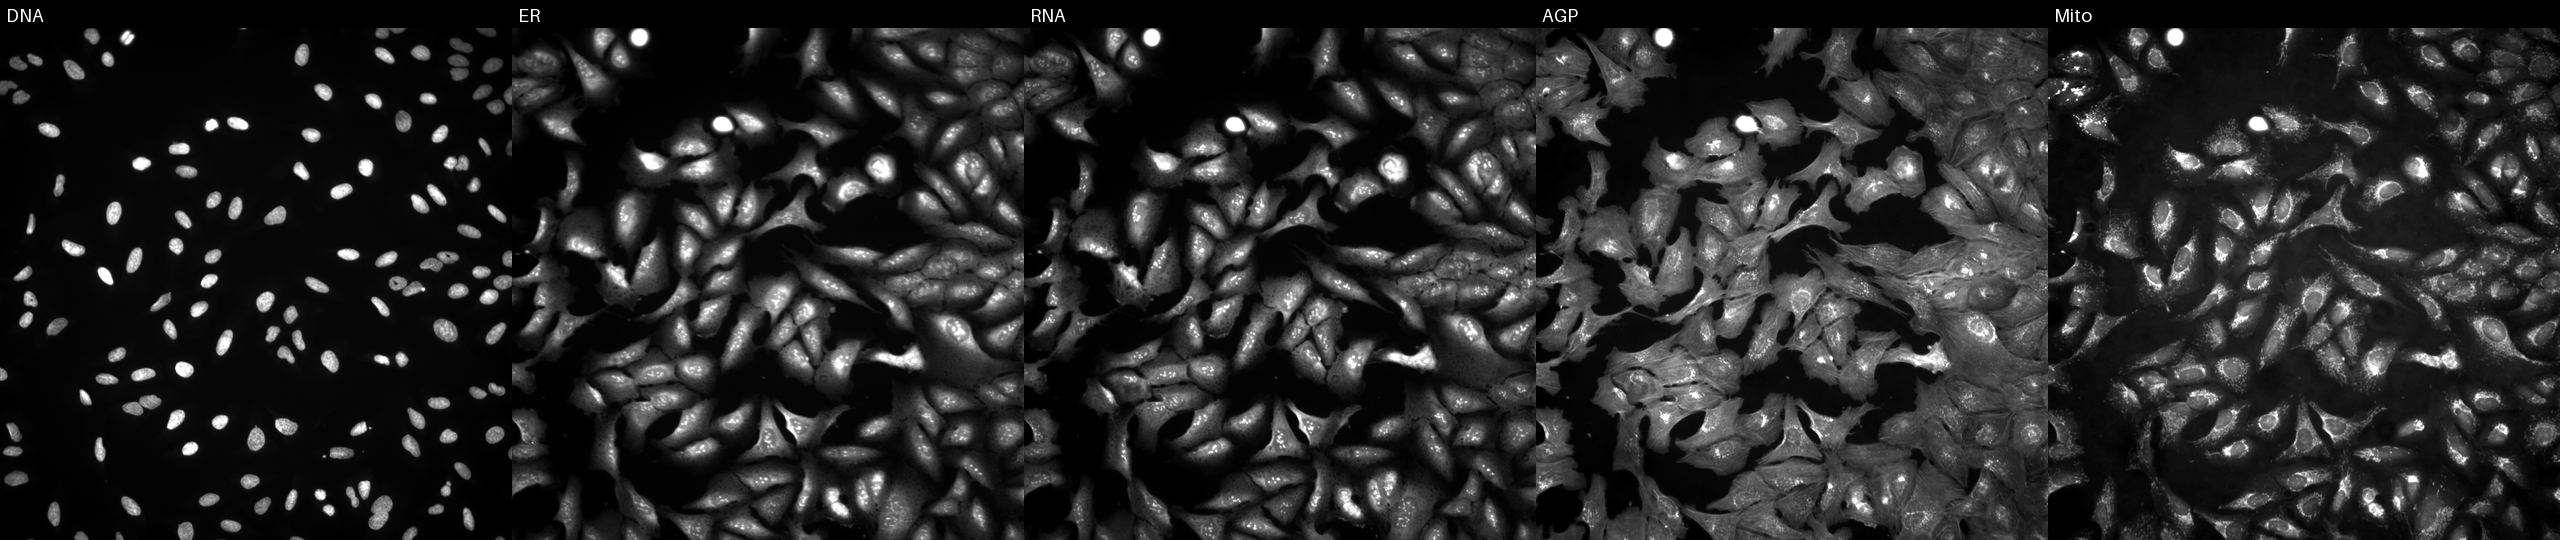
JUMP Cell Painting — ORF plate. U2OS cells with SERPINC1 overexpressed (ORF) (JUMP id JCP2022_909961). From left to right: DNA (nuclei); ER (endoplasmic reticulum); RNA (nucleoli and cytoplasmic RNA); AGP (actin cytoskeleton, Golgi, and plasma membrane); Mito (mitochondria).